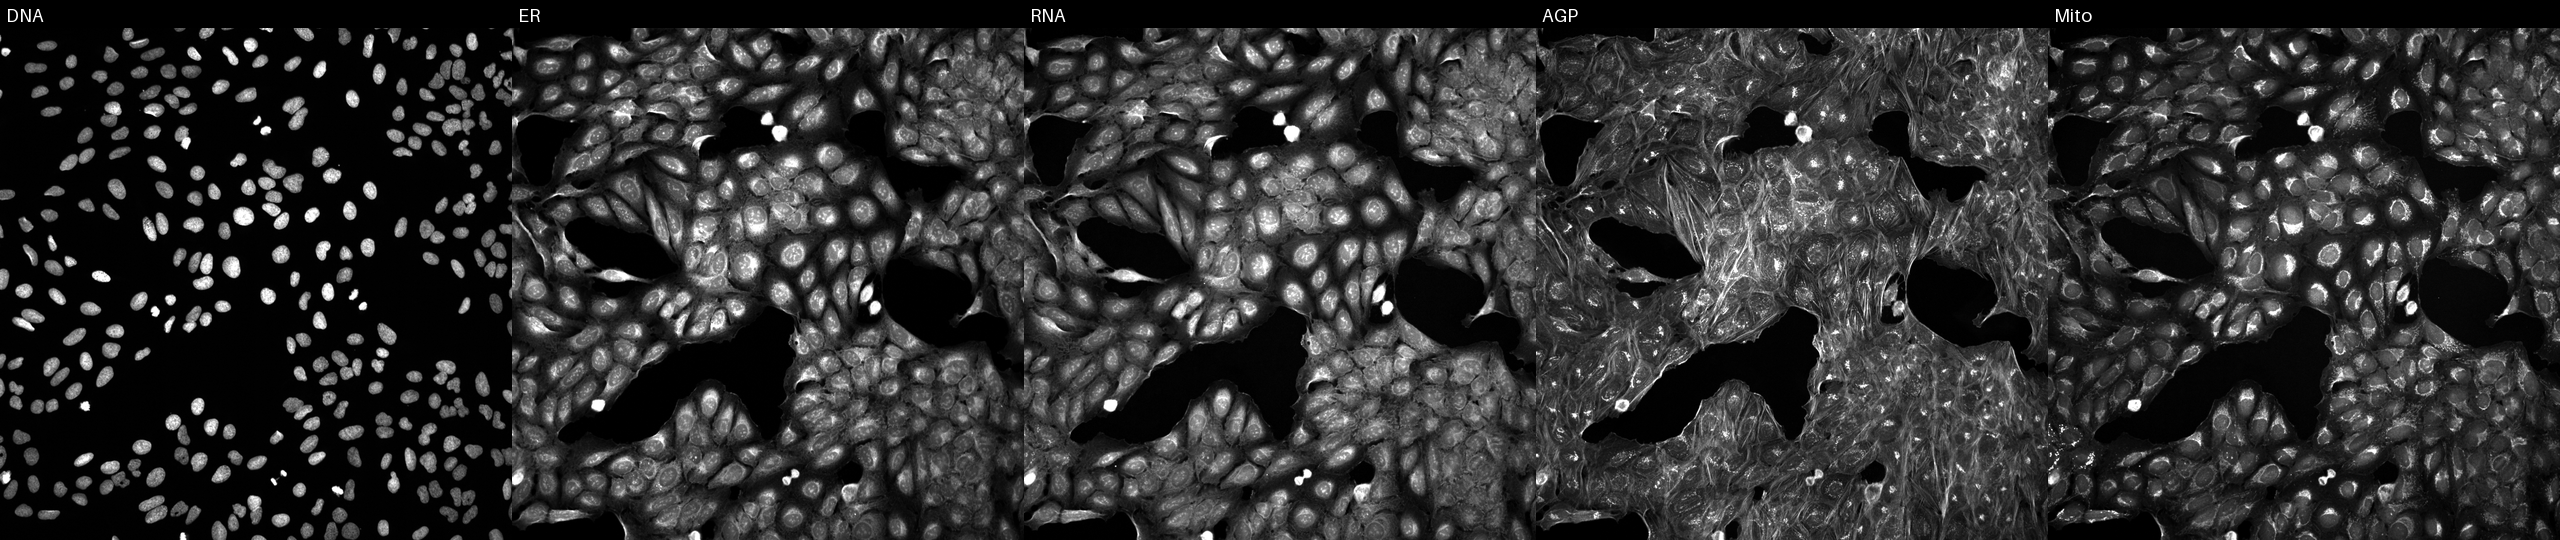
From left to right: DNA (nuclei); ER (endoplasmic reticulum); RNA (nucleoli and cytoplasmic RNA); AGP (actin cytoskeleton, Golgi, and plasma membrane); Mito (mitochondria). U2OS osteosarcoma cells treated with DMSO vehicle only (negative control) (JUMP id JCP2022_033924). Cell Painting assay, JUMP-CP dataset. Source 5, plate ACPJUM012, well E18.